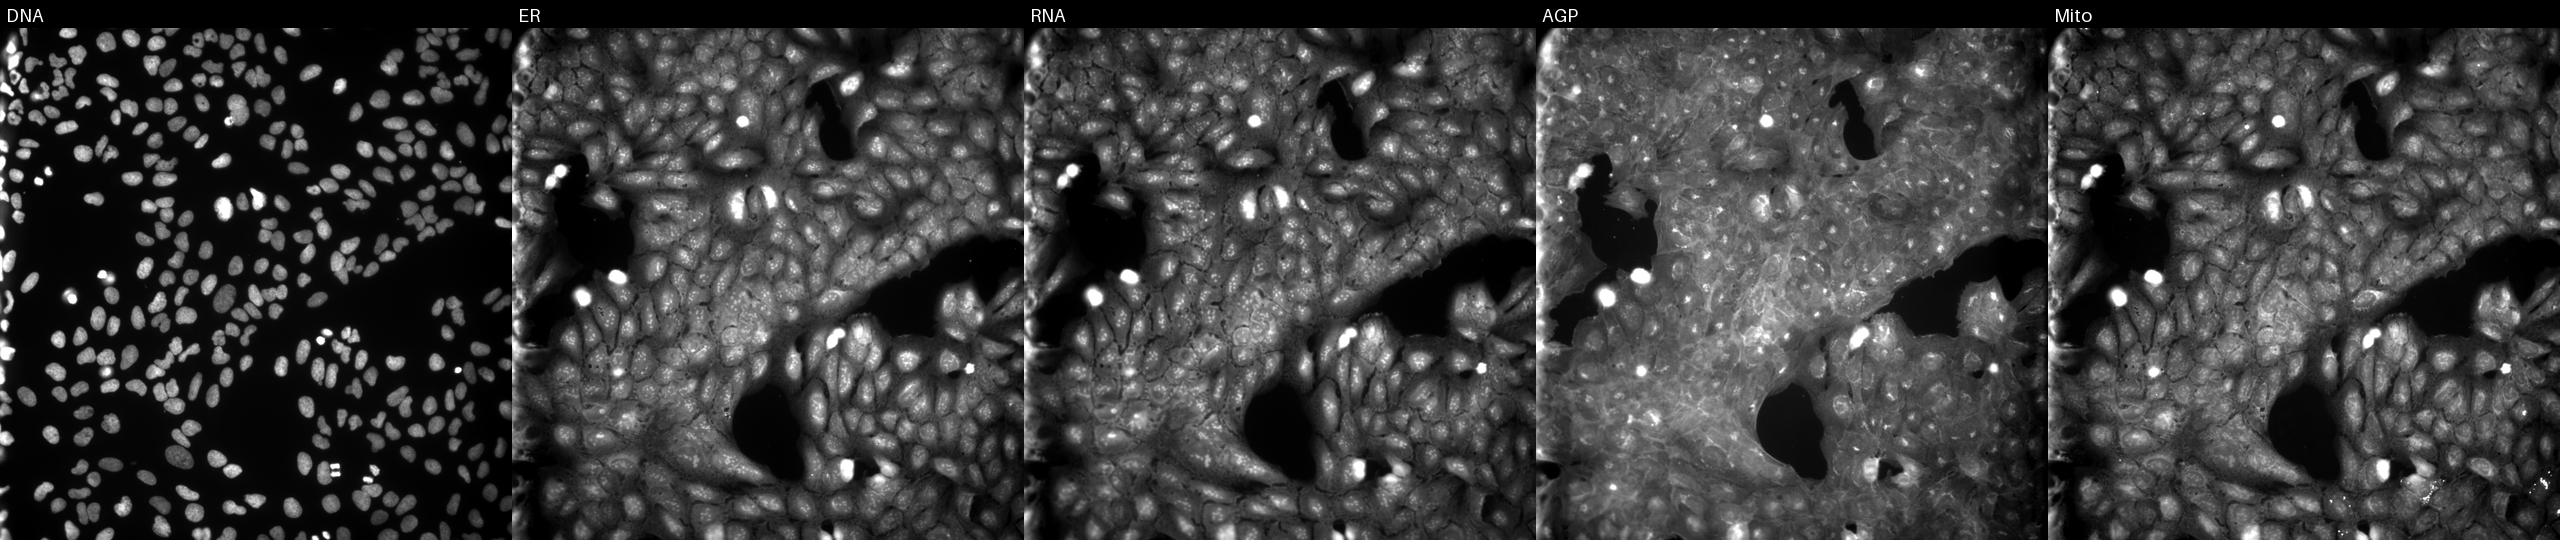
High-content fluorescence microscopy (Cell Painting). Cell line: U2OS. Perturbation: exposed to a small-molecule compound (JUMP id JCP2022_064312). From left to right: DNA (nuclei); ER (endoplasmic reticulum); RNA (nucleoli and cytoplasmic RNA); AGP (actin cytoskeleton, Golgi, and plasma membrane); Mito (mitochondria). Source 9, plate GR00003381, well S12.